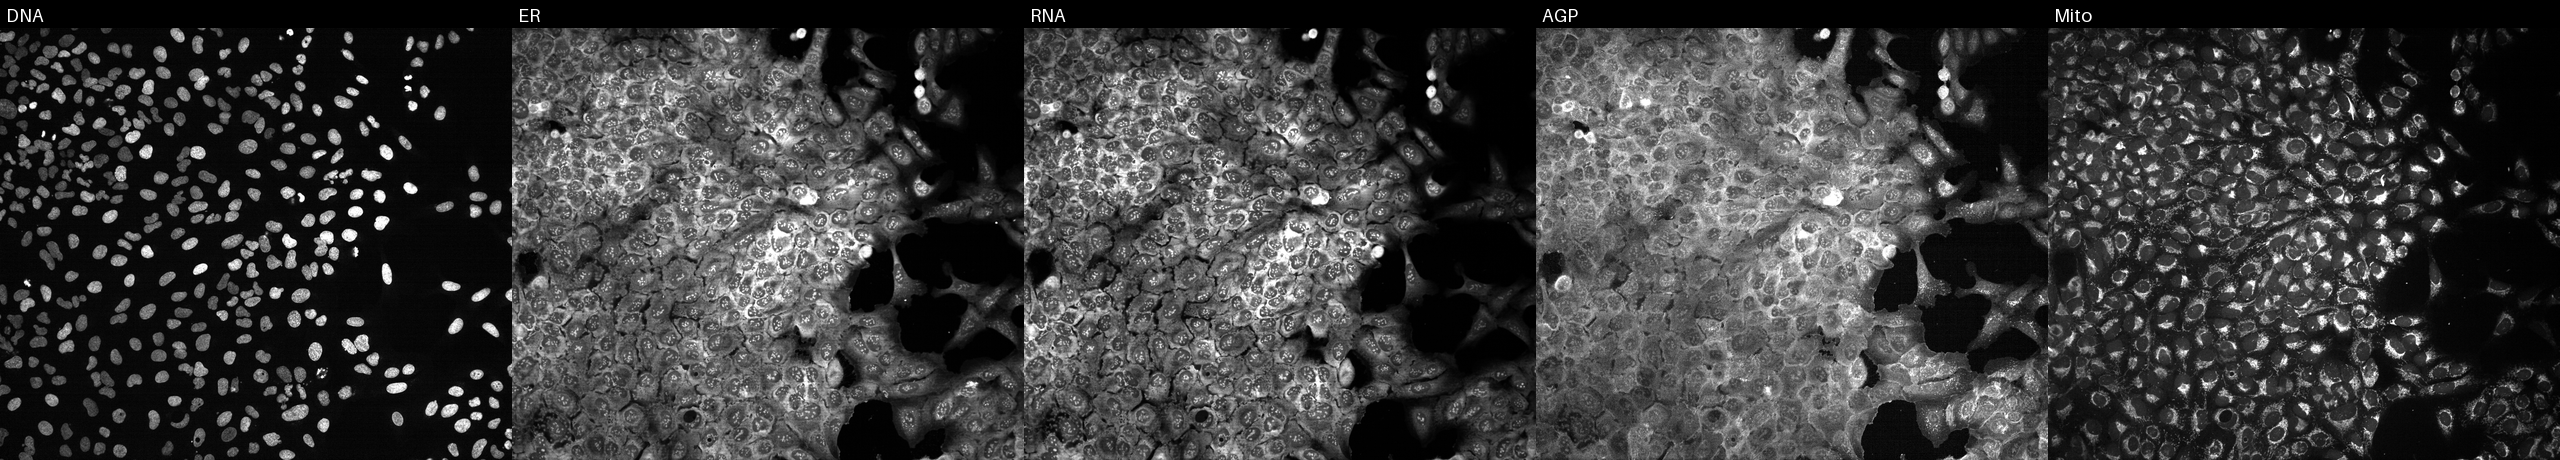
JUMP Cell Painting — CRISPR plate. U2OS cells with TRMT61A knocked out by CRISPR (JUMP id JCP2022_807328). The five panels, left to right, show DNA, ER, RNA, AGP, and Mito.